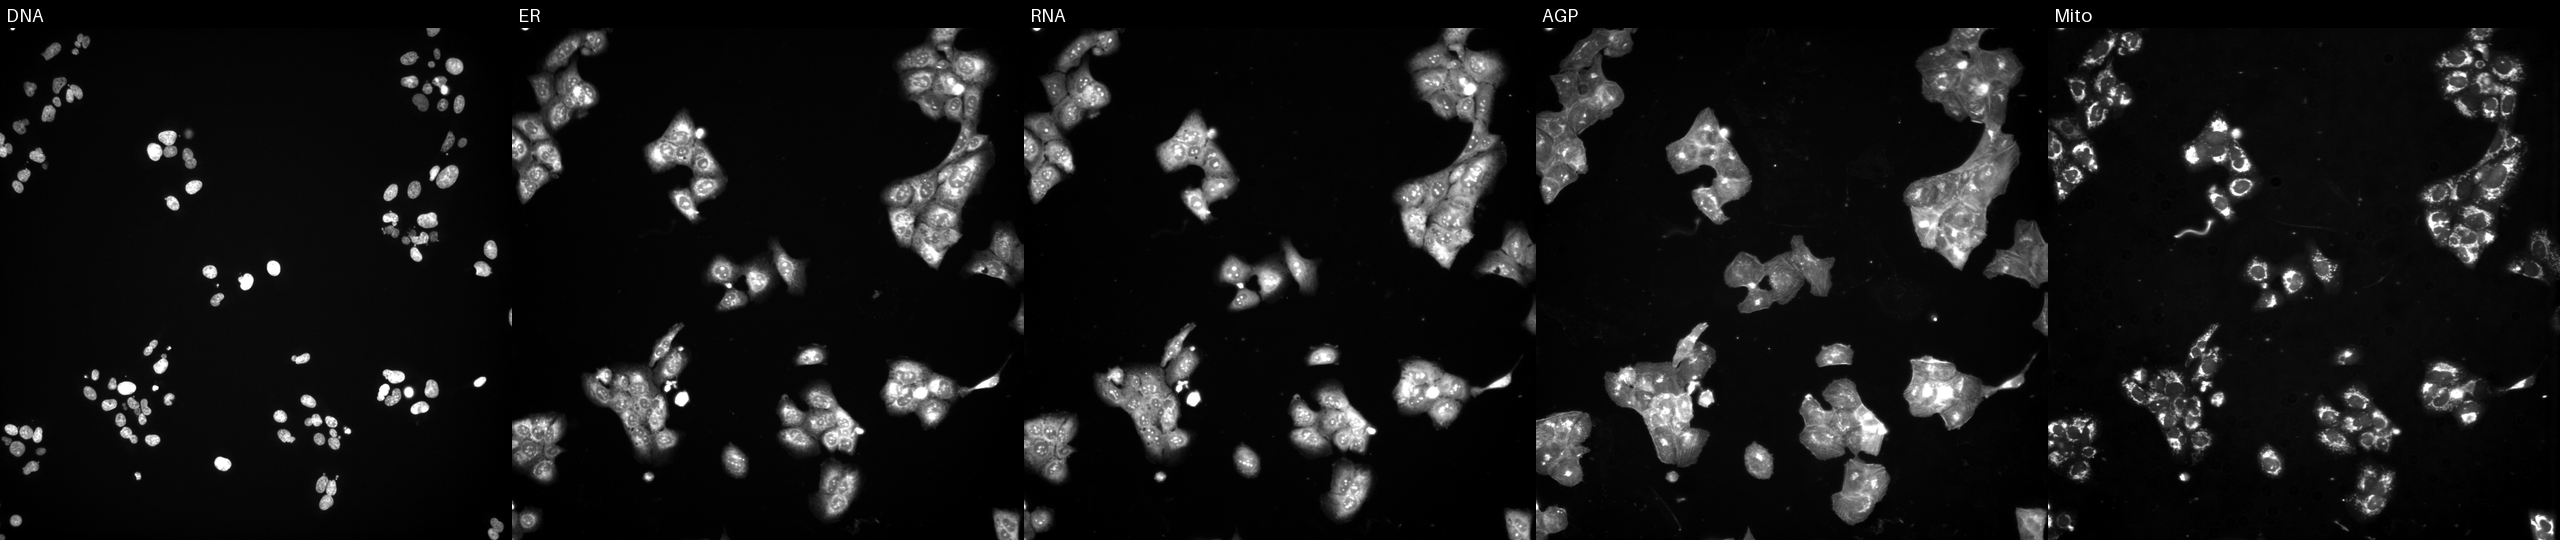
U2OS cells, Cell Painting assay, perturbed with a small-molecule compound (InChIKey YZJSIJDZAWLCQD-UHFFFAOYSA-N). Panels show, left to right, DNA, ER, RNA, AGP, and Mito. Each panel is percentile-stretched 16-bit fluorescence.